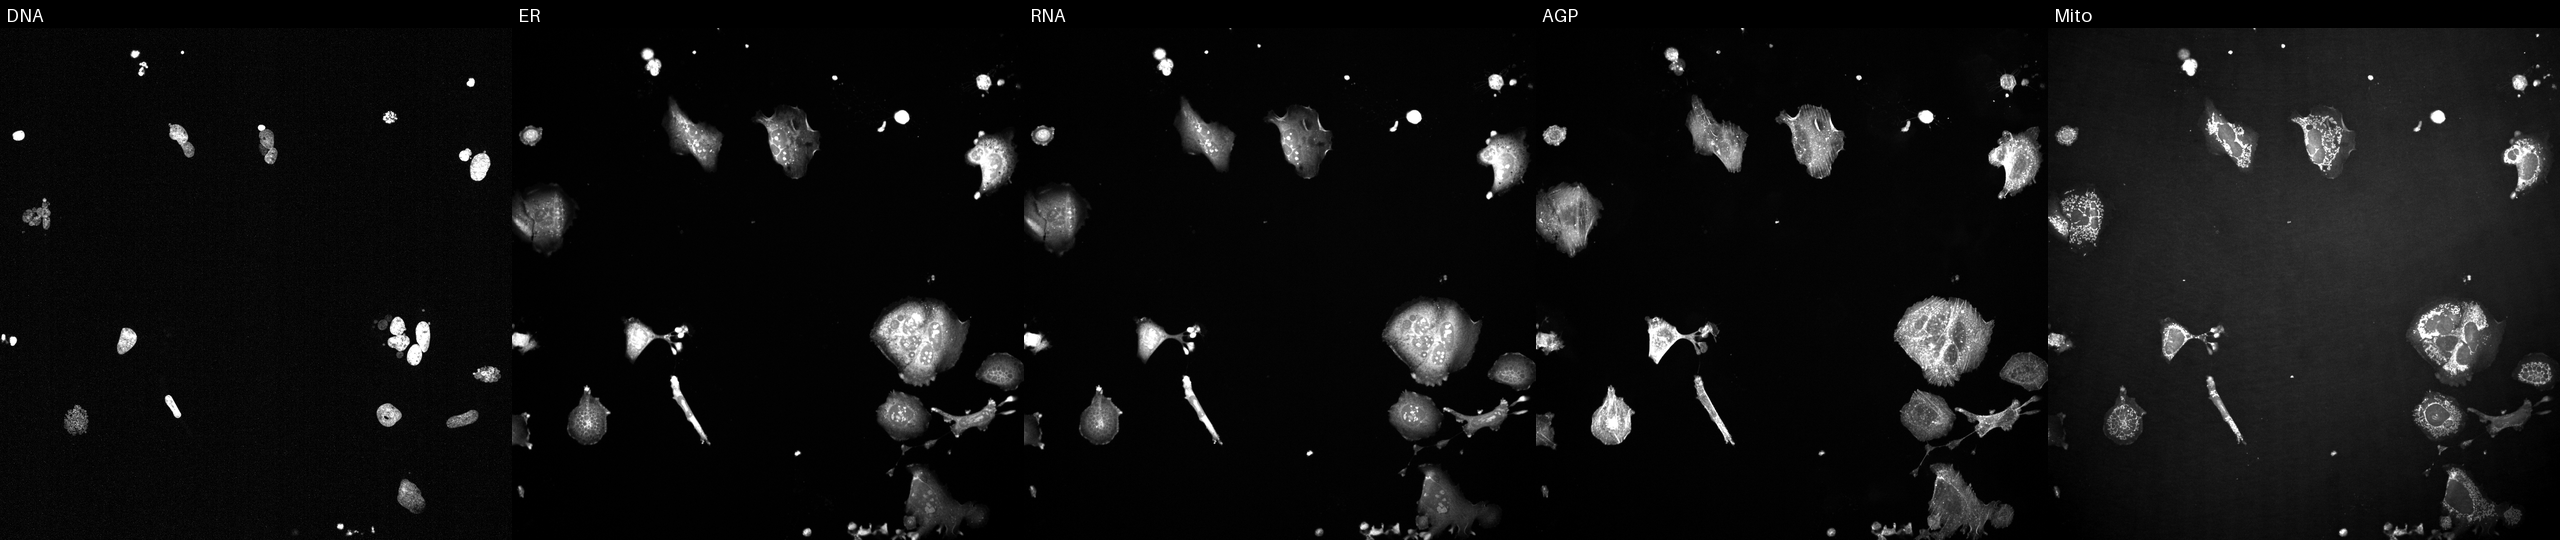
High-content fluorescence microscopy (Cell Painting). Cell line: U2OS. Perturbation: perturbed with a small-molecule compound (InChIKey IAKHMKGGTNLKSZ-UHFFFAOYSA-N) [SMILES: COc1cc2c(c(OC)c1OC)-c1ccc(OC)c(=O)cc1C(NC(C)=O)CC2]. Channels (left→right): DNA, ER, RNA, AGP, and Mito.